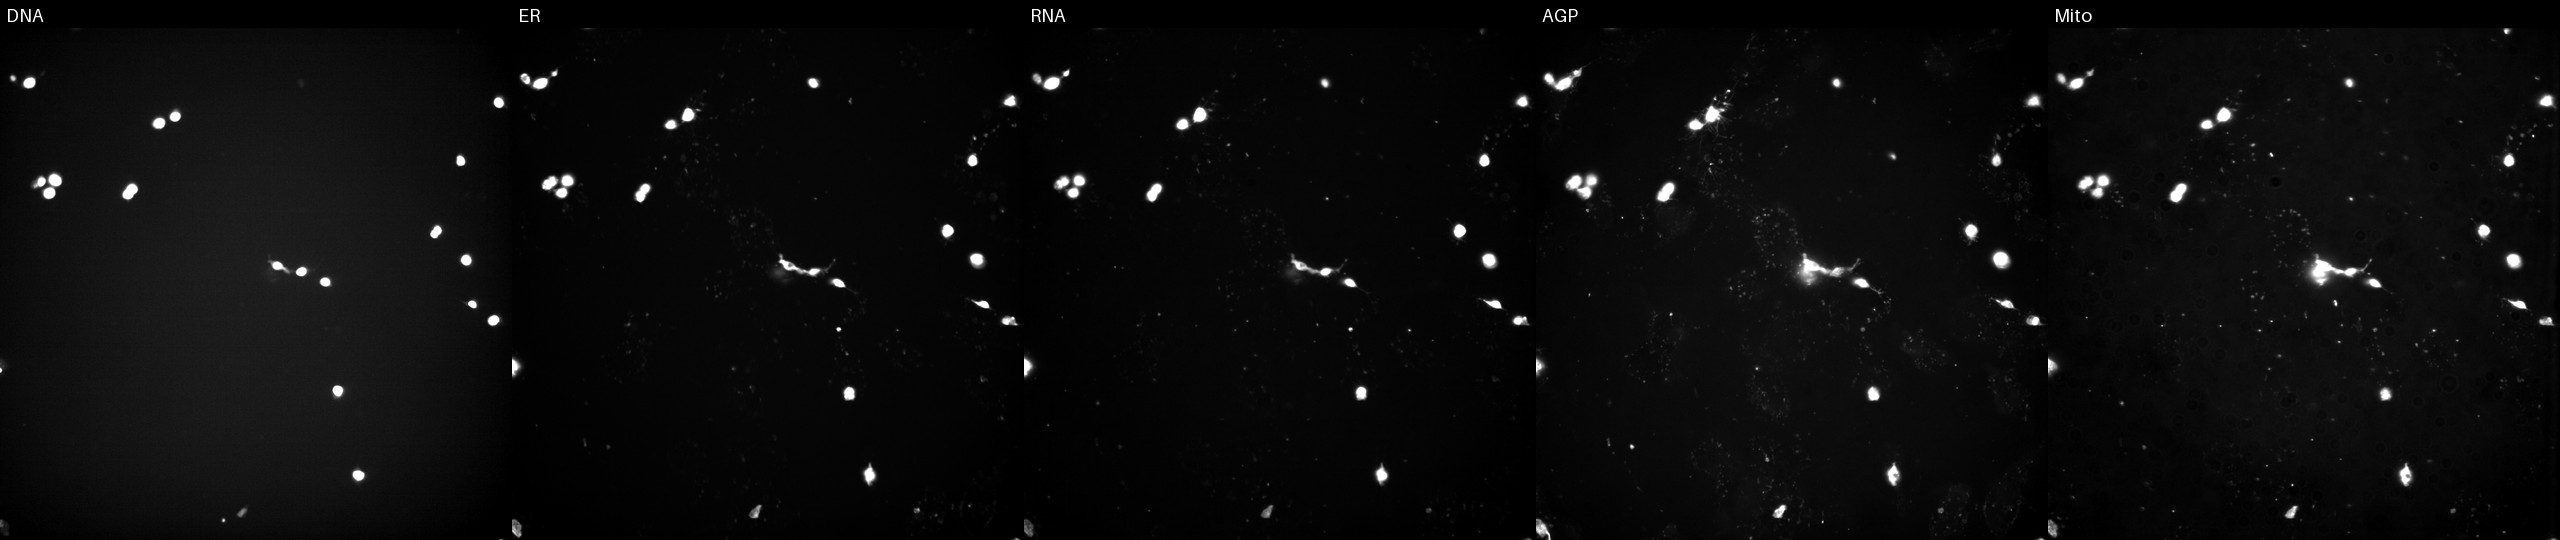
Five-channel Cell Painting image of U2OS cells exposed to a small-molecule compound (InChIKey IAYGCINLNONXHY-UHFFFAOYSA-N) (JUMP id JCP2022_033914). The five panels, left to right, show DNA (nuclei); ER (endoplasmic reticulum); RNA (nucleoli and cytoplasmic RNA); AGP (actin cytoskeleton, Golgi, and plasma membrane); Mito (mitochondria). Source 3, plate JCPQC052, well D11.